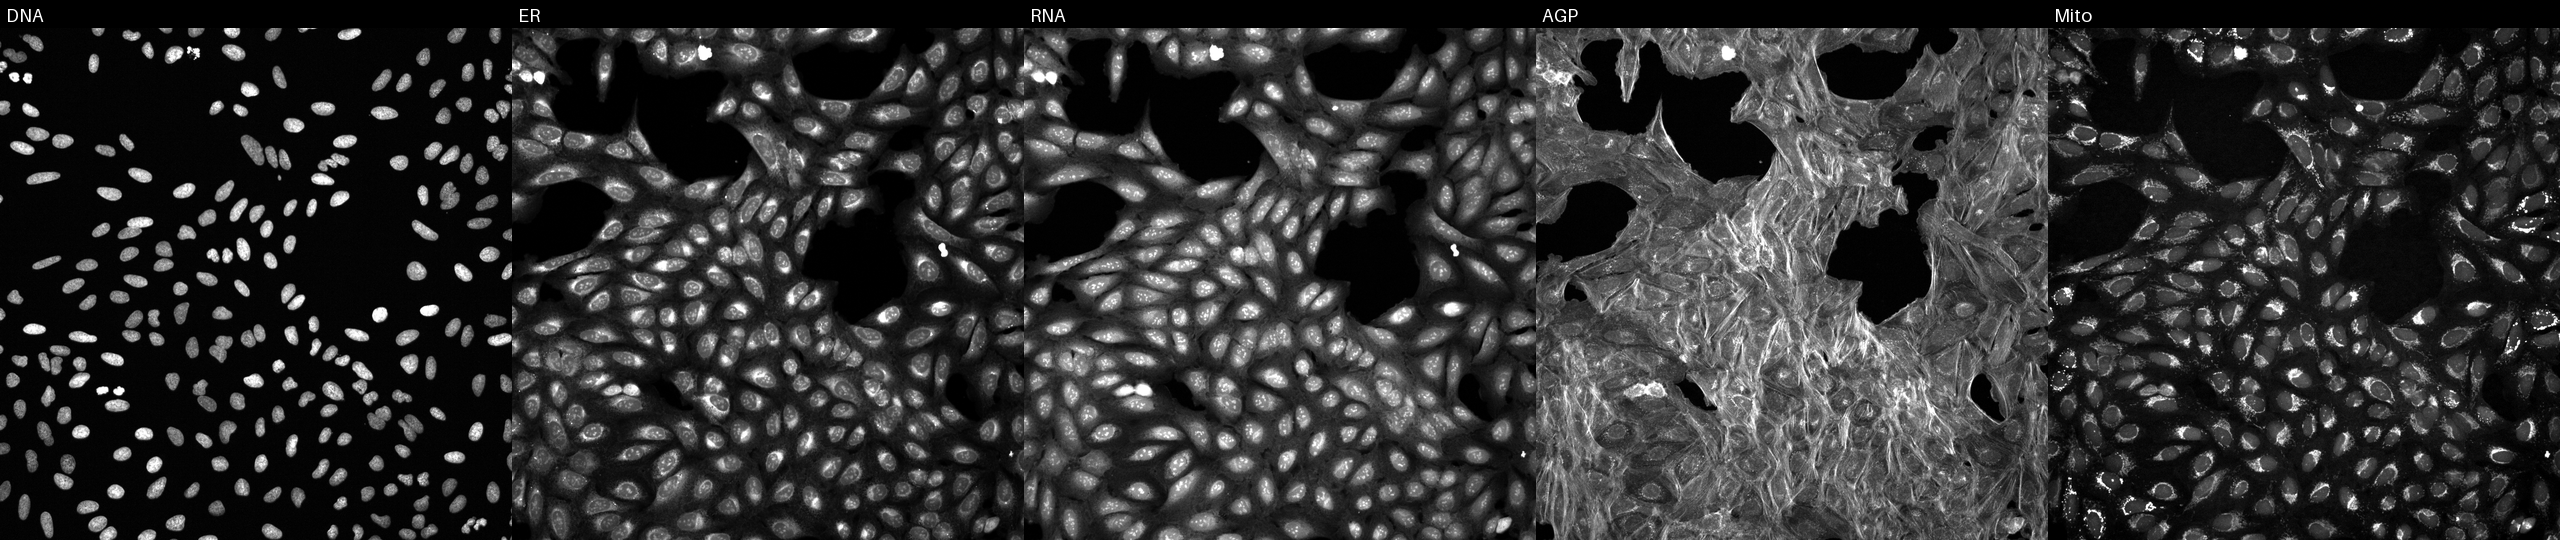
This image strip shows the five Cell Painting channels for a single field of U2OS cells treated with a small-molecule compound (InChIKey PNOHUFZEKHFAKX-UHFFFAOYSA-N) (JUMP id JCP2022_069798). Channels (left→right): Hoechst 33342, concanavalin A, SYTO 14, phalloidin and WGA, MitoTracker.